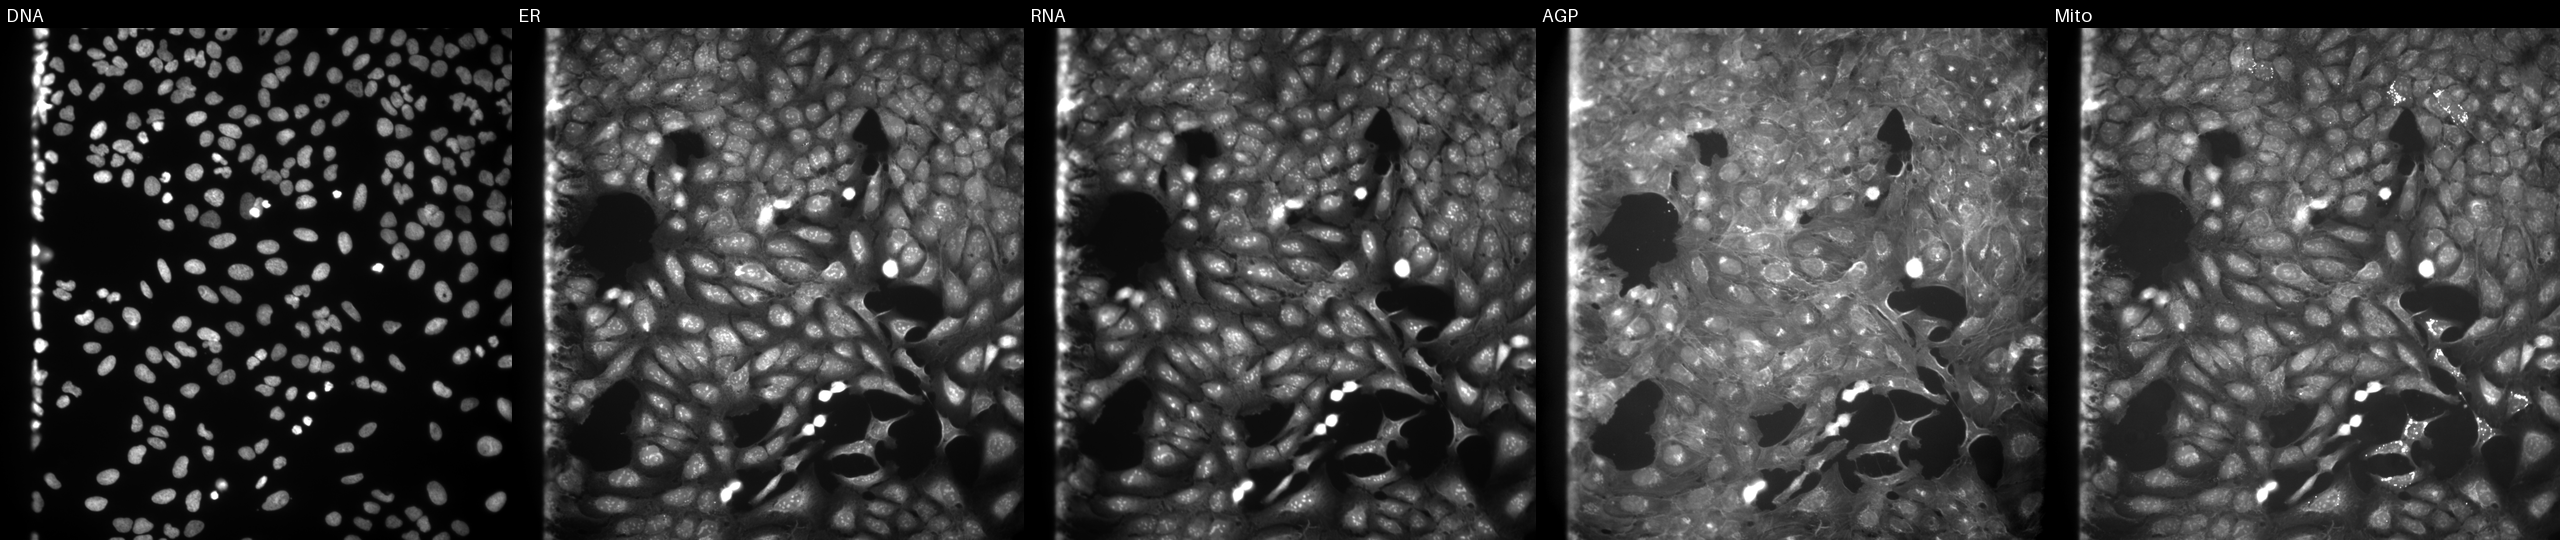
High-content fluorescence microscopy (Cell Painting). Cell line: U2OS. Perturbation: perturbed with a small-molecule compound (InChIKey HOSNZHHGPLAGHZ-UHFFFAOYSA-N) (JUMP id JCP2022_031584). The five panels, left to right, show DNA (nuclei); ER (endoplasmic reticulum); RNA (nucleoli and cytoplasmic RNA); AGP (actin cytoskeleton, Golgi, and plasma membrane); Mito (mitochondria). Source 9, plate GR00003382, well B08.